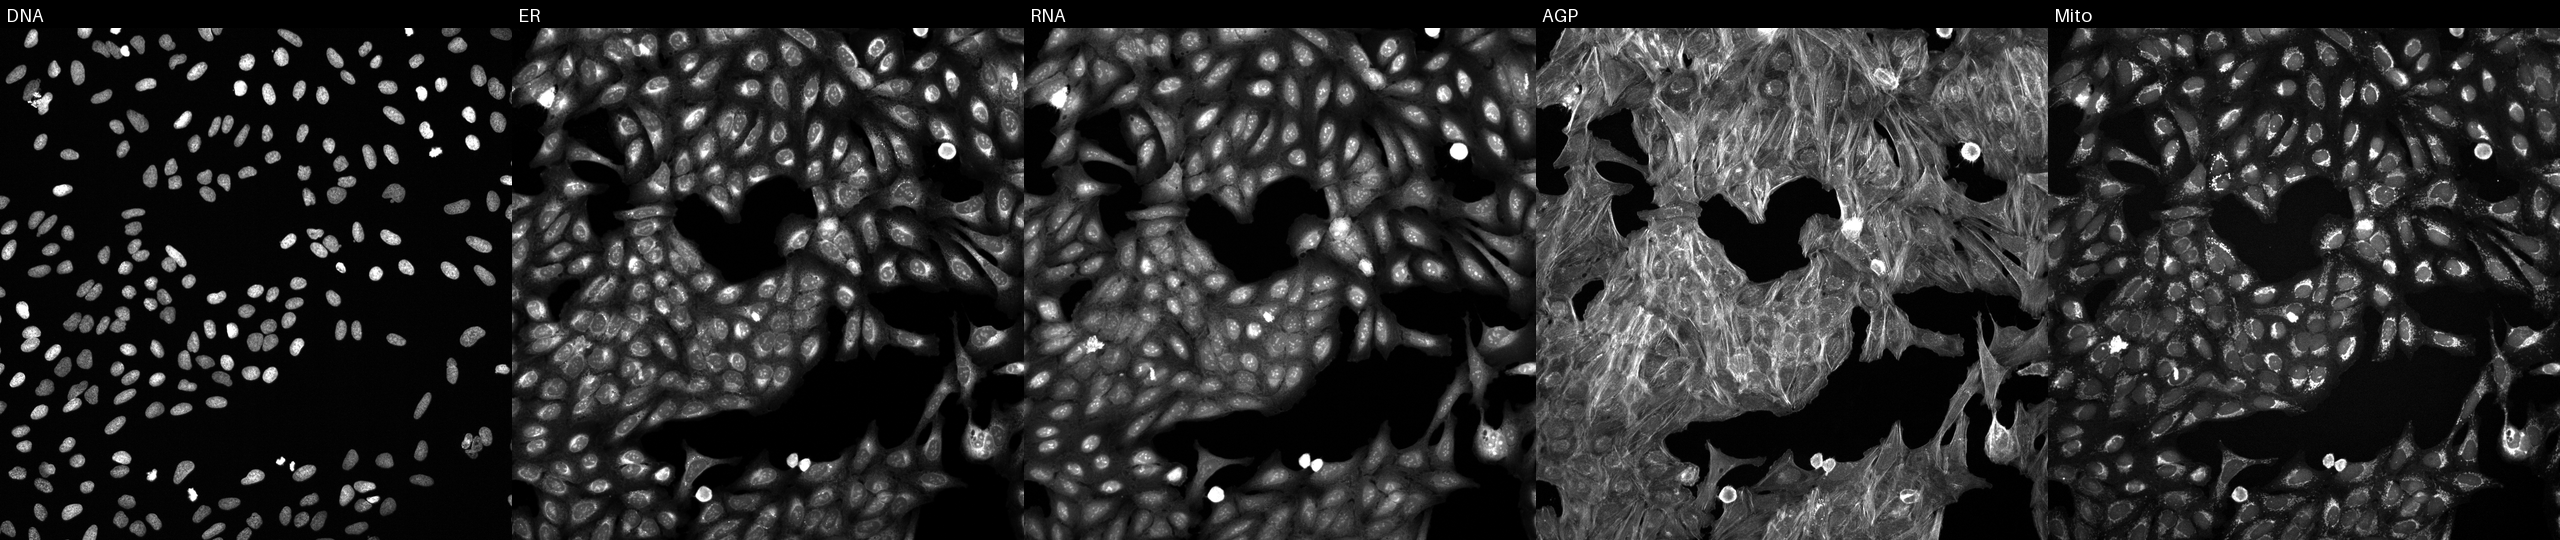
High-content fluorescence microscopy (Cell Painting). Cell line: U2OS. Perturbation: treated with DMSO vehicle only (negative control) (JUMP id JCP2022_033924). From left to right: DNA, ER, RNA, AGP, and Mito. Source 6, plate 110000293093, well L03.